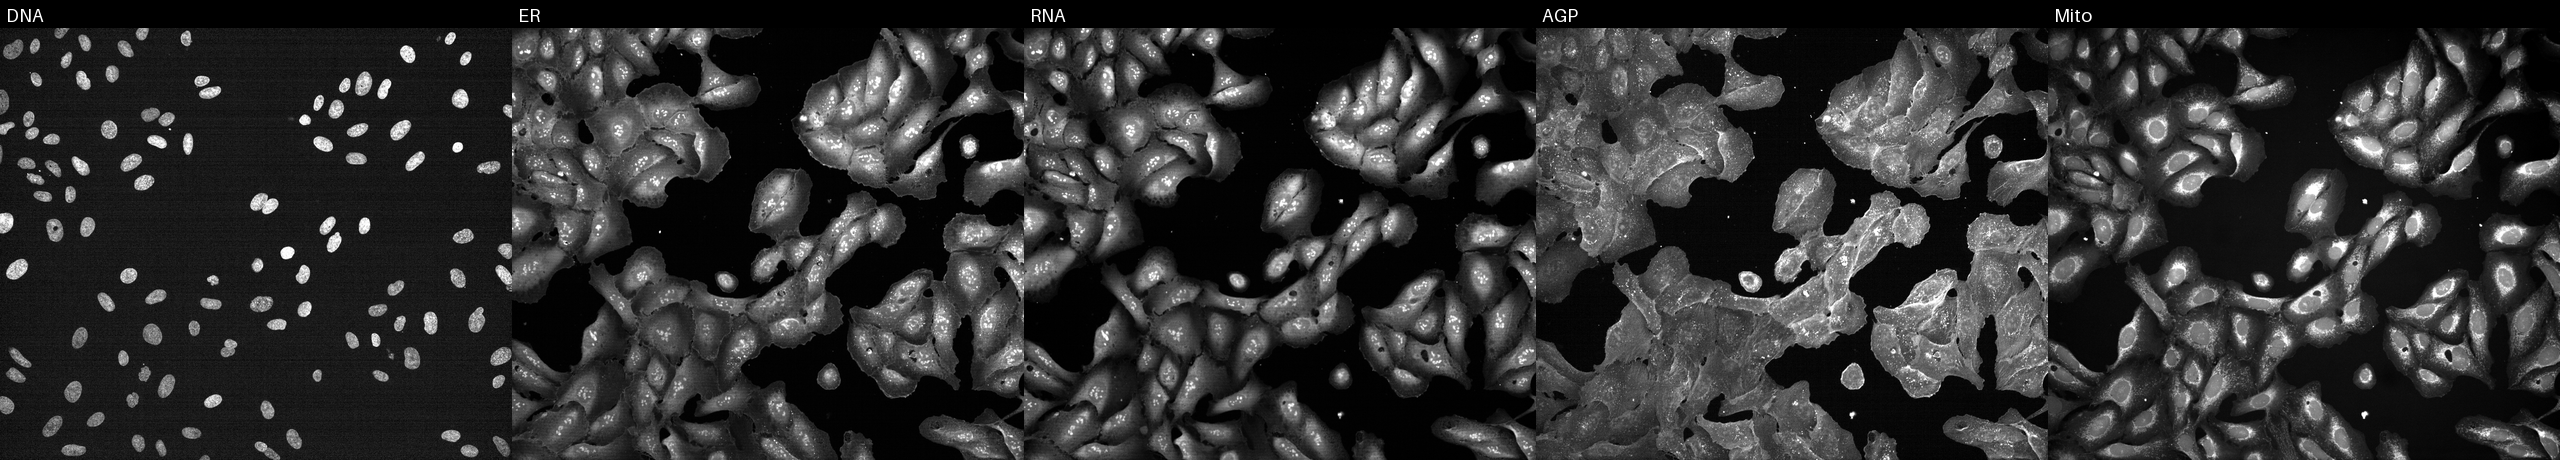
JUMP Cell Painting — TARGET2 plate. U2OS cells perturbed with a small-molecule compound (InChIKey CAOWNCTTWGSKDO-UHFFFAOYSA-N) (JUMP id JCP2022_009886). From left to right: DNA, ER, RNA, AGP, and Mito.